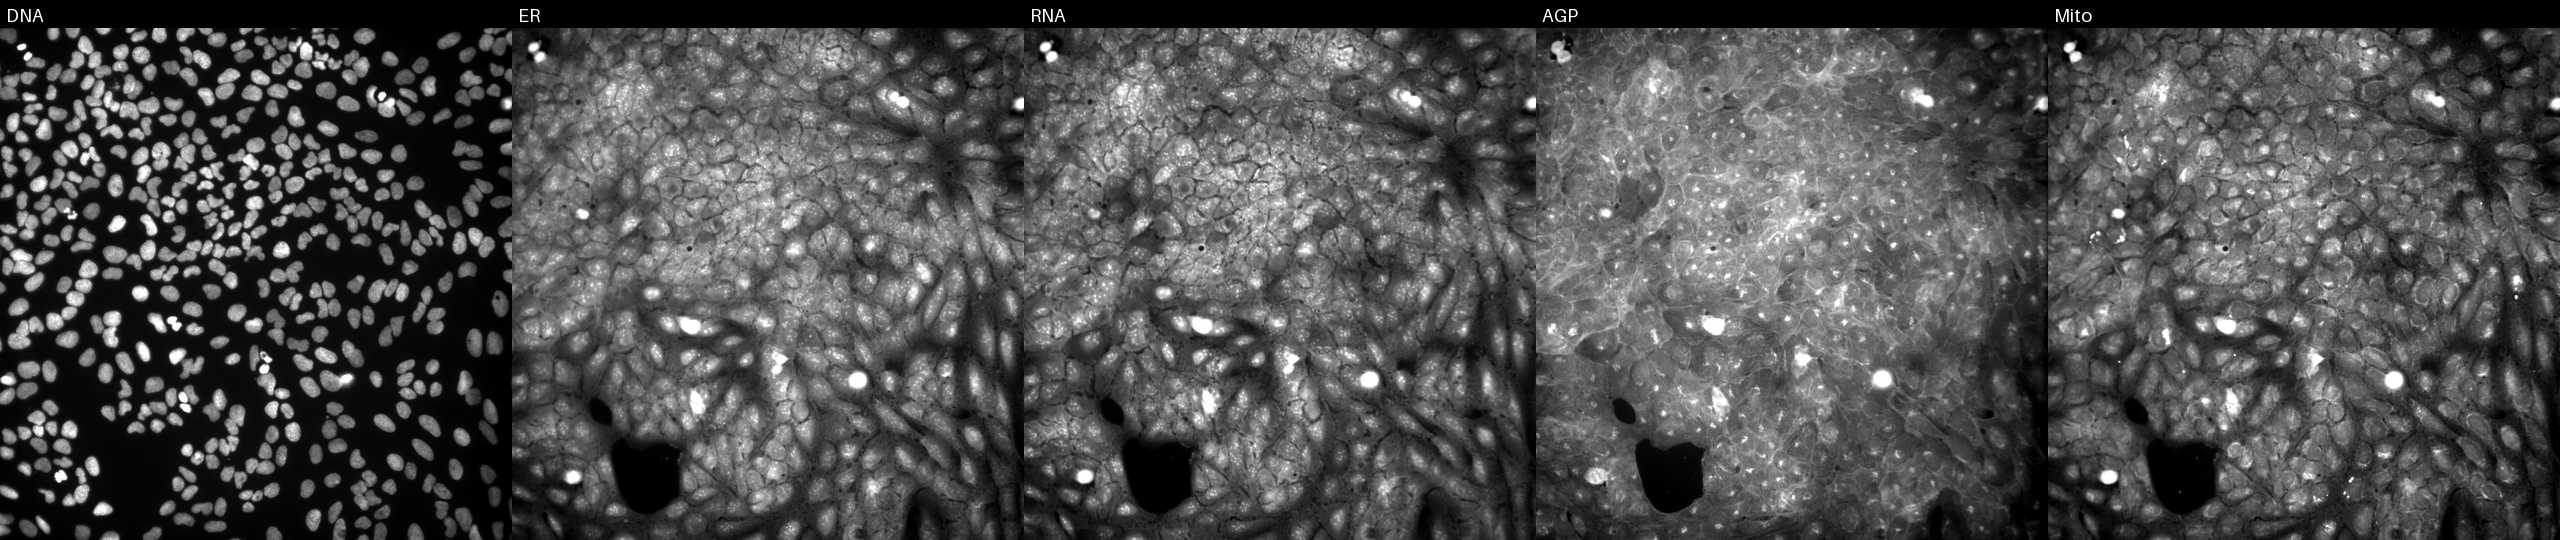
Five-channel Cell Painting image of U2OS cells treated with dexamethasone (positive-control compound). Channels (left→right): DNA, ER, RNA, AGP, and Mito. Source 9, plate GR00003381, well K48.